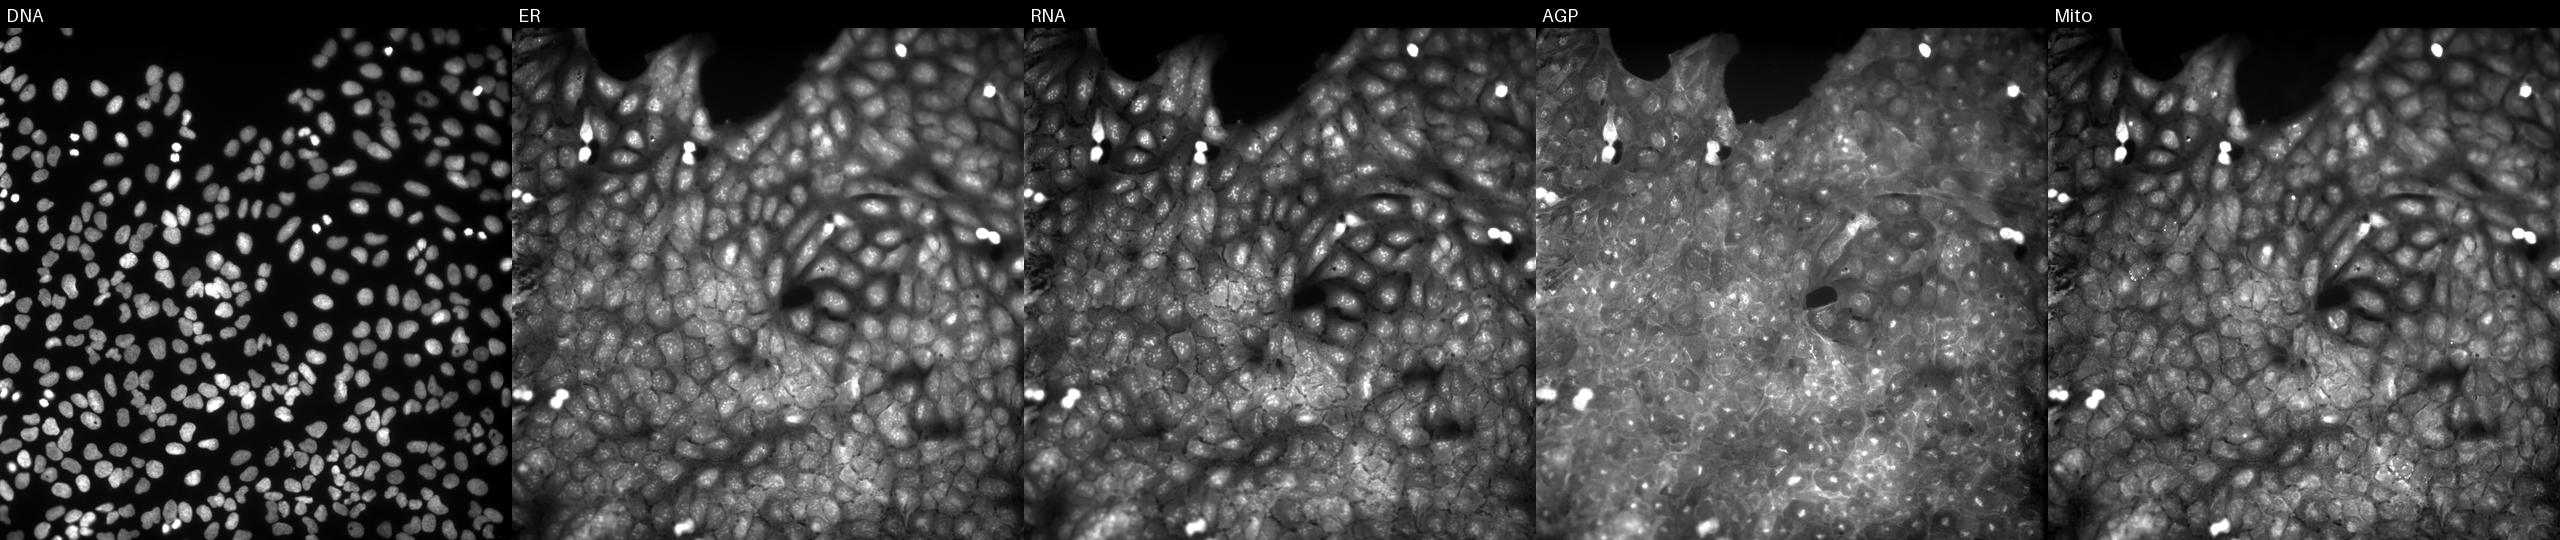
JUMP Cell Painting — COMPOUND plate. U2OS cells perturbed with a small-molecule compound (InChIKey SFRRKRUPUFUMEC-UHFFFAOYSA-N) (JUMP id JCP2022_082912). Panels show, left to right, DNA, ER, RNA, AGP, and Mito.